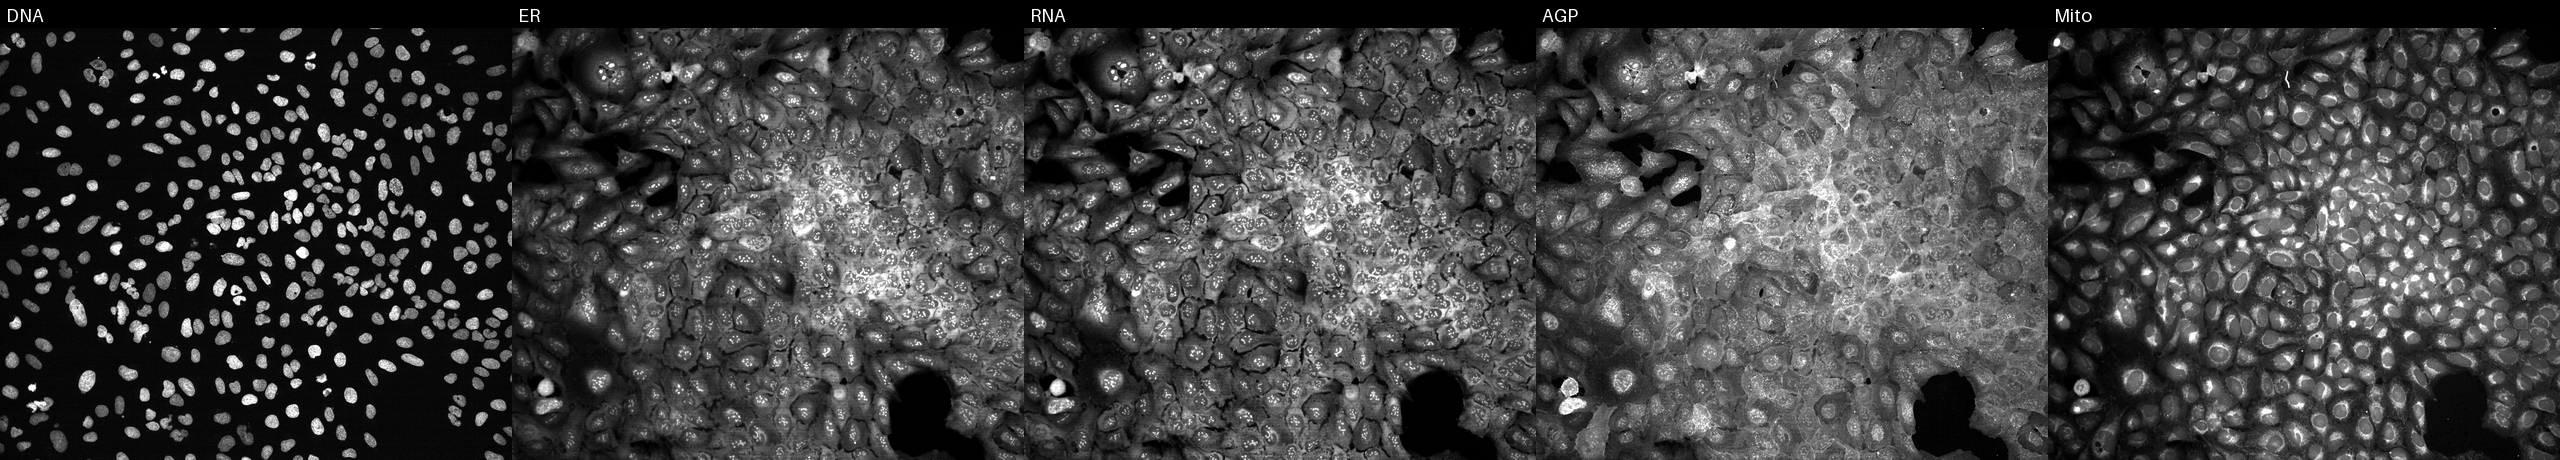
Five-channel Cell Painting image of U2OS cells with PTGIS knocked out by CRISPR (JUMP id JCP2022_805655). Panels show, left to right, DNA (nuclei); ER (endoplasmic reticulum); RNA (nucleoli and cytoplasmic RNA); AGP (actin cytoskeleton, Golgi, and plasma membrane); Mito (mitochondria).